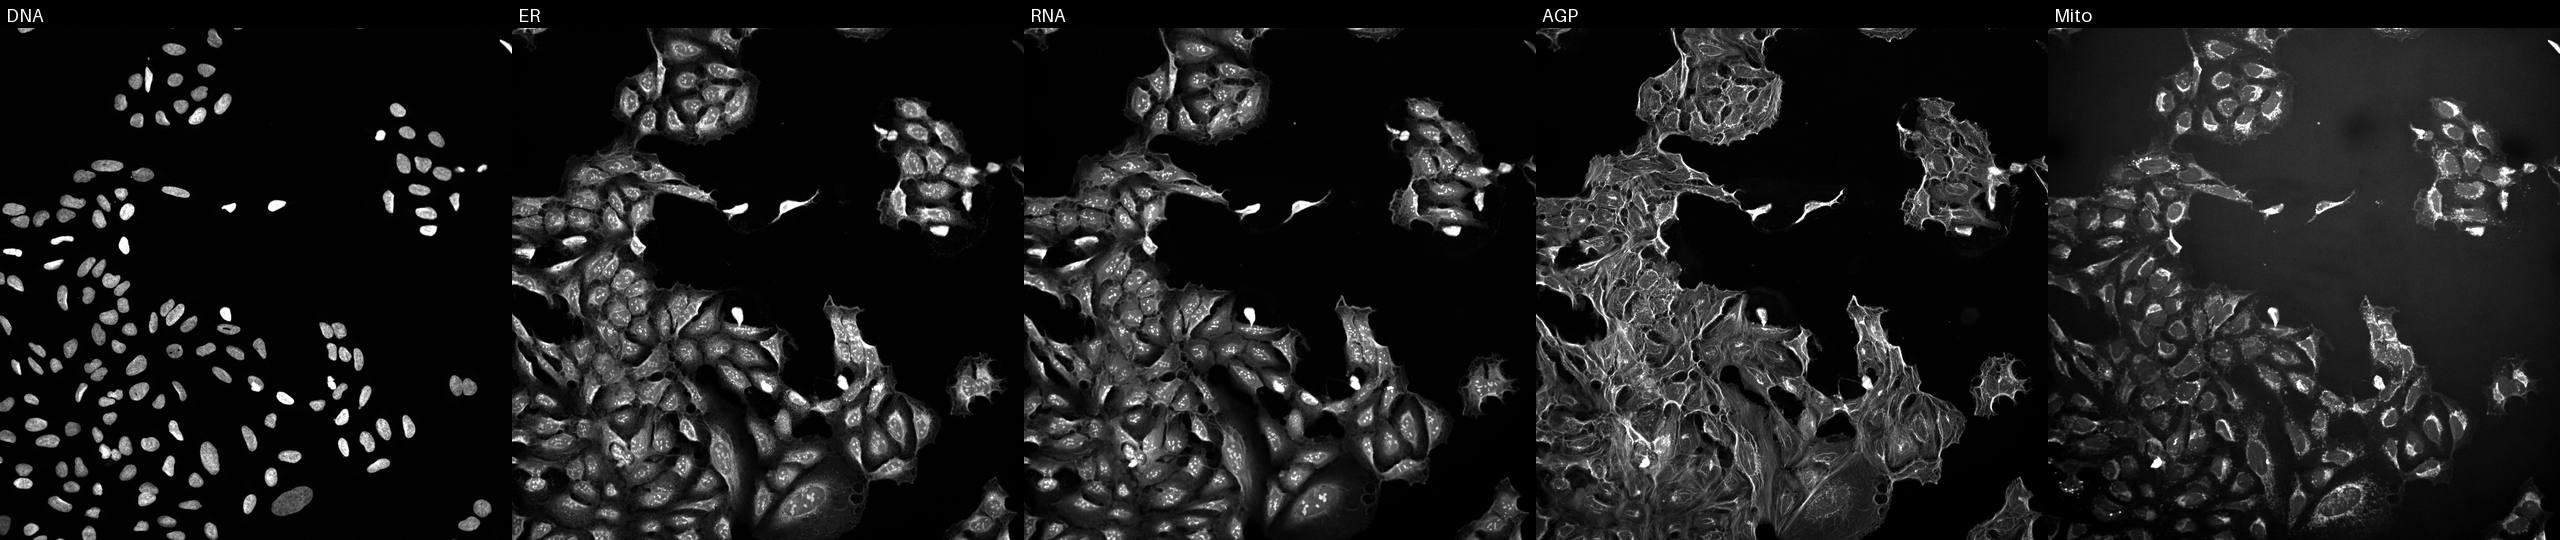
U2OS cells, Cell Painting assay, exposed to DMSO alone as a negative control. Channels (left→right): DNA (nuclei); ER (endoplasmic reticulum); RNA (nucleoli and cytoplasmic RNA); AGP (actin cytoskeleton, Golgi, and plasma membrane); Mito (mitochondria). Each panel is percentile-stretched 16-bit fluorescence.